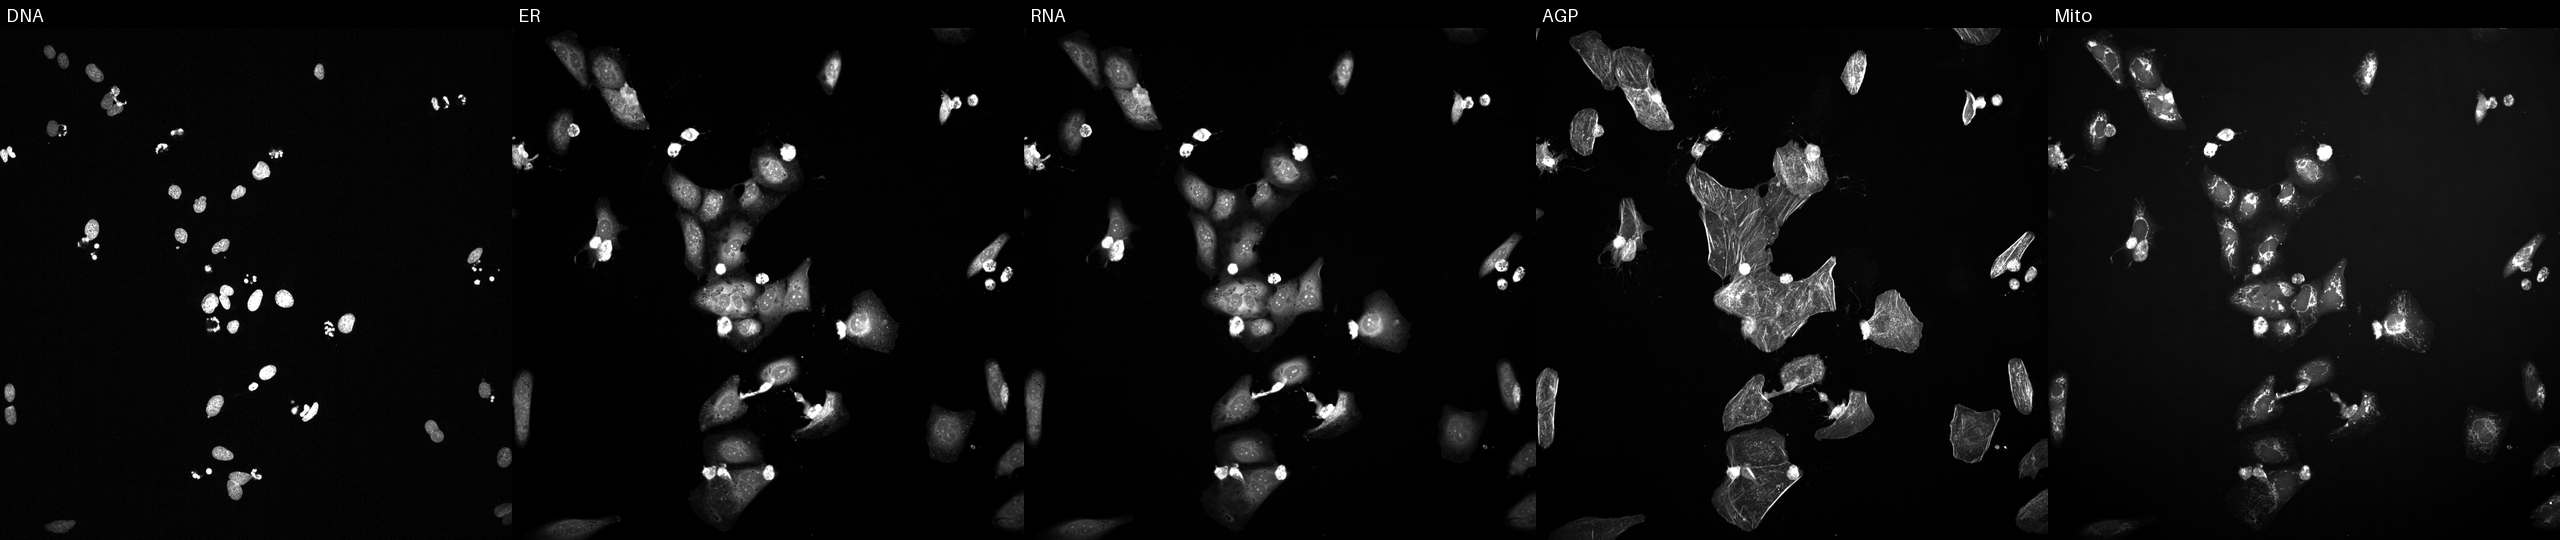
This image strip shows the five Cell Painting channels for a single field of U2OS cells perturbed with a small-molecule compound (InChIKey WSMQUUGTQYPVPD-UHFFFAOYSA-N) (JUMP id JCP2022_100876). From left to right: DNA, ER, RNA, AGP, and Mito. Source 2, plate 1053597936, well O23.